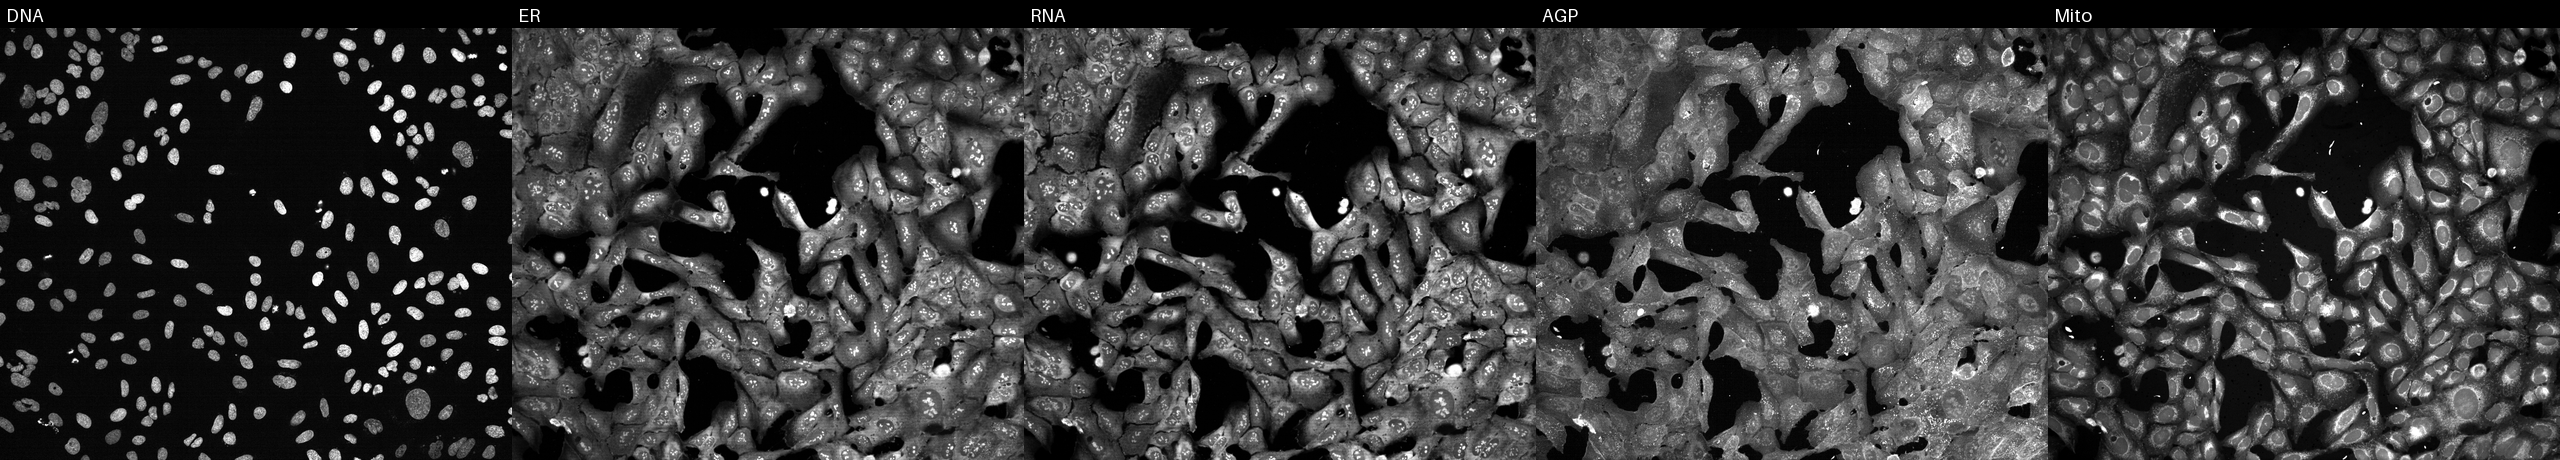
U2OS cells, Cell Painting assay, following CRISPR knockout of SLC29A3 (JUMP id JCP2022_806482). From left to right: DNA (nuclei); ER (endoplasmic reticulum); RNA (nucleoli and cytoplasmic RNA); AGP (actin cytoskeleton, Golgi, and plasma membrane); Mito (mitochondria). Each panel is percentile-stretched 16-bit fluorescence.